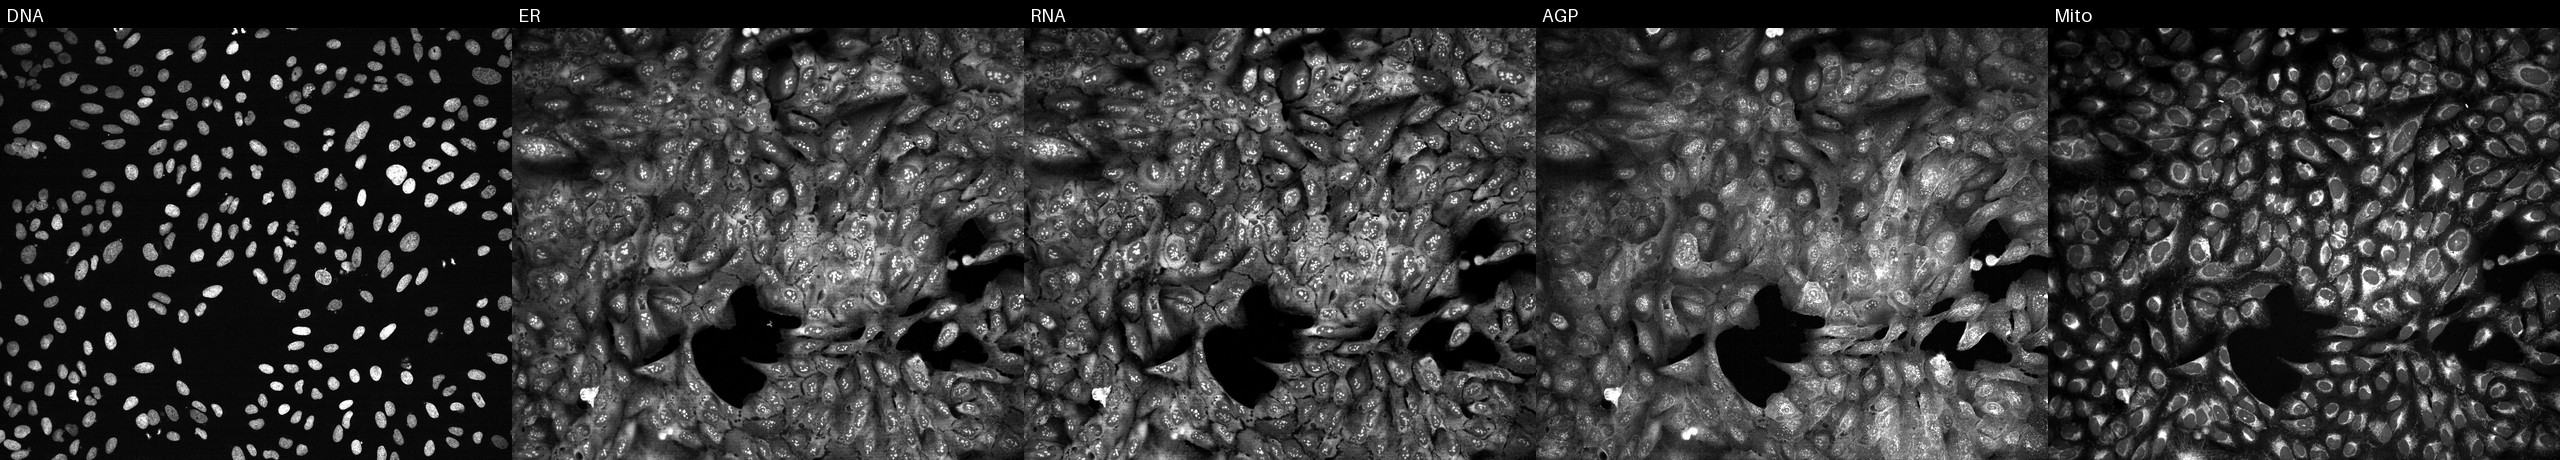
Panels show, left to right, DNA, ER, RNA, AGP, and Mito. U2OS osteosarcoma cells CRISPR-edited to disrupt MYH7 (JUMP id JCP2022_804368). Cell Painting assay, JUMP-CP dataset. Source 13, plate CP-CC9-R4-04, well P21.